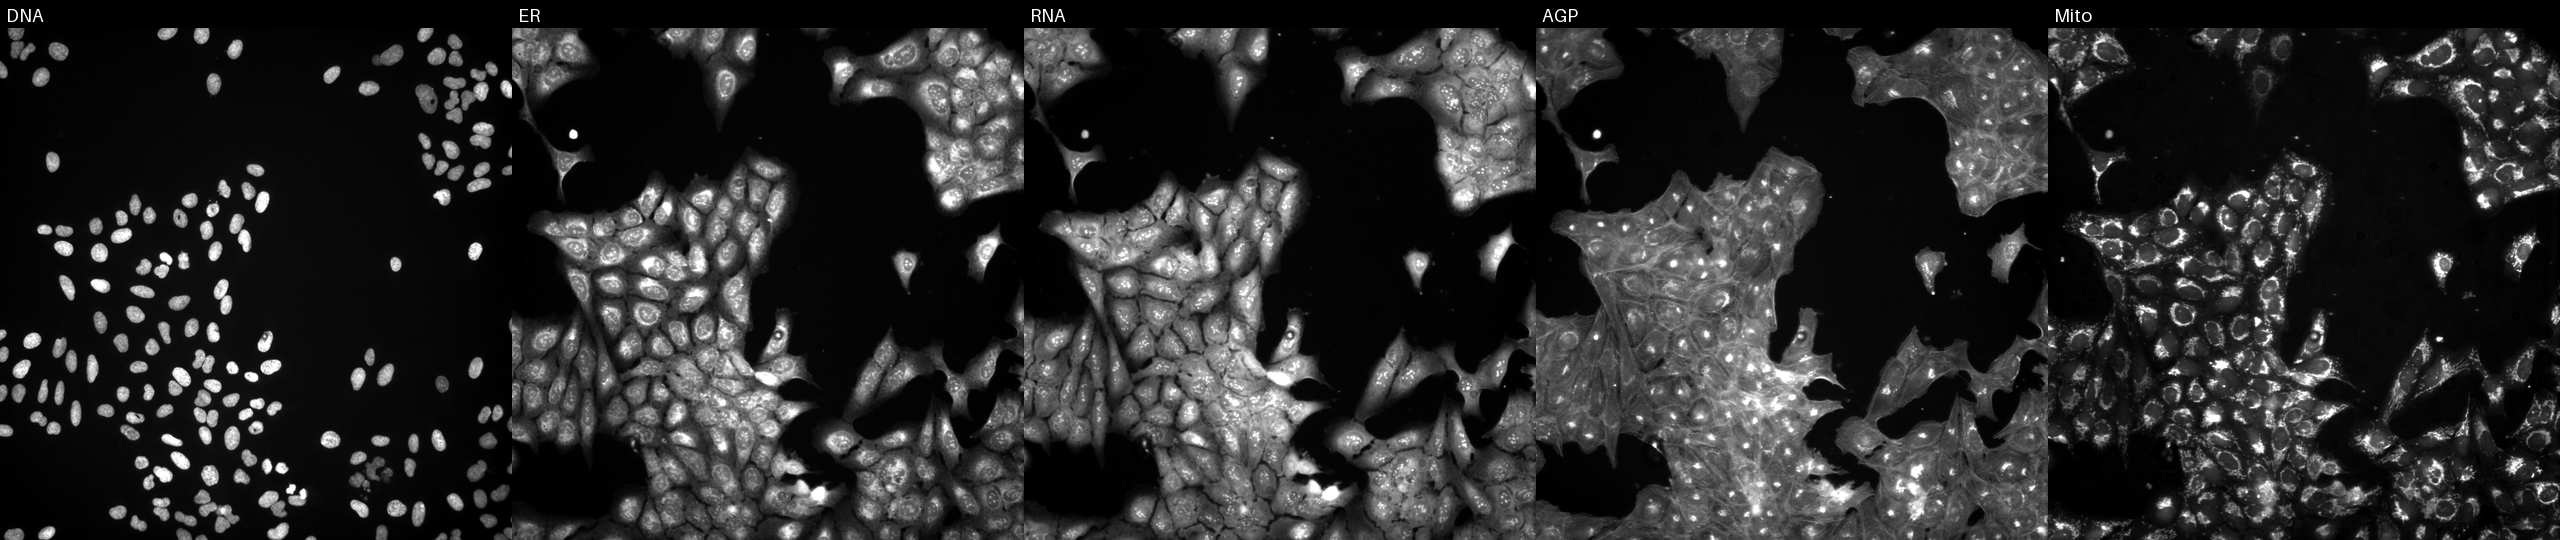
Five-channel Cell Painting image of U2OS cells exposed to a small-molecule compound (InChIKey MOAMGSSRRPCHLI-UHFFFAOYSA-N) (JUMP id JCP2022_055411). The five panels, left to right, show DNA, ER, RNA, AGP, and Mito. Source 3, plate BR5867a3, well N15.